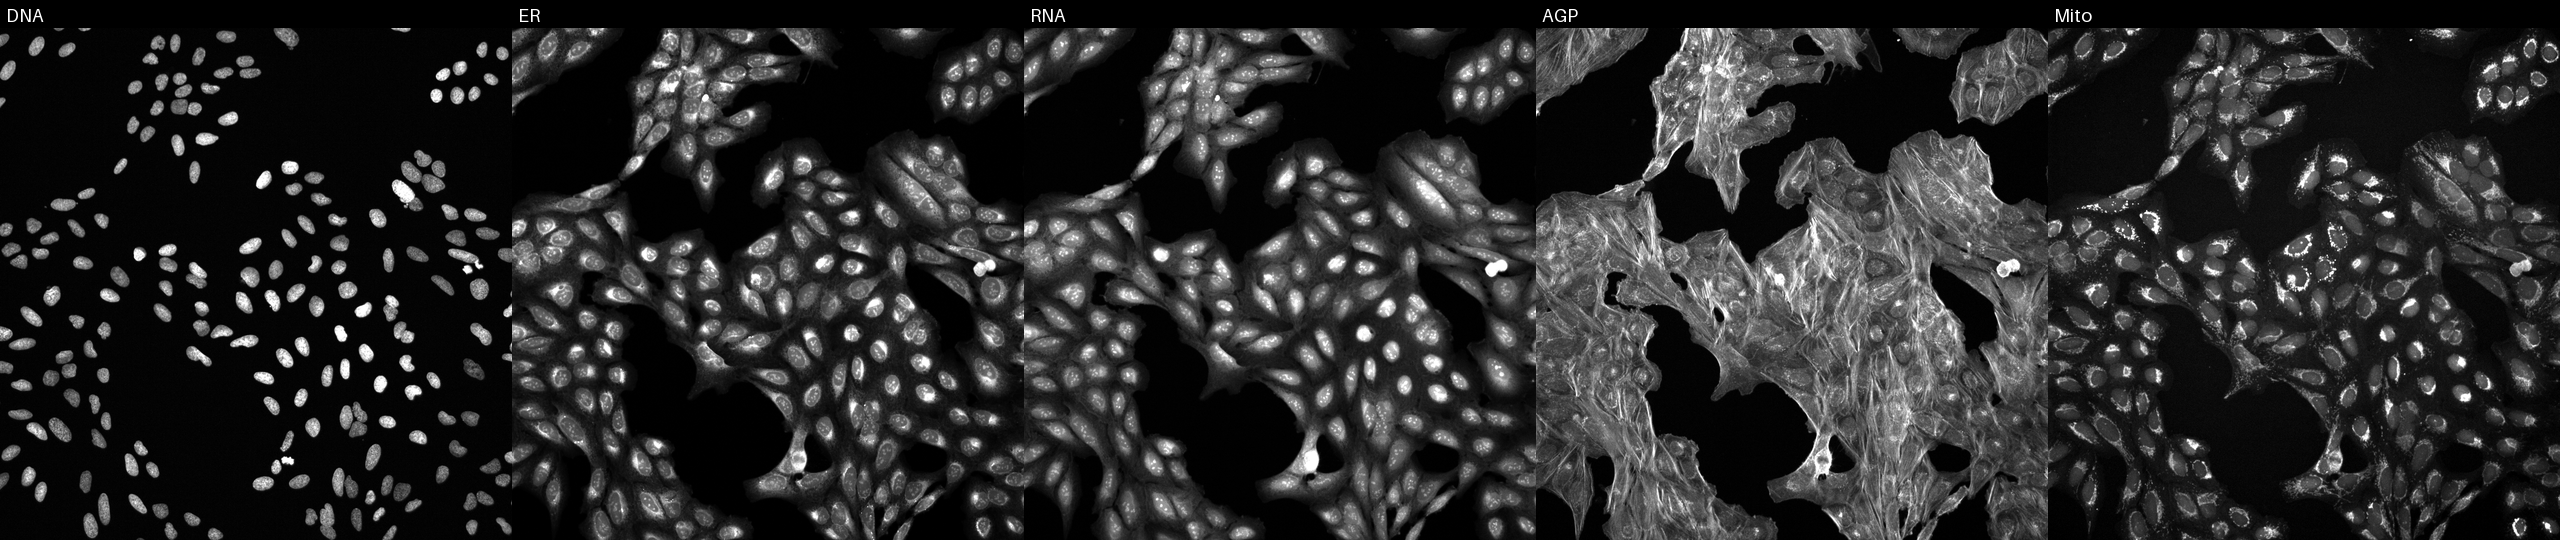
Five-channel Cell Painting image of U2OS cells treated with a small-molecule compound (InChIKey QVZCXCJXTMIDME-UHFFFAOYSA-N). From left to right: Hoechst 33342, concanavalin A, SYTO 14, phalloidin and WGA, MitoTracker.